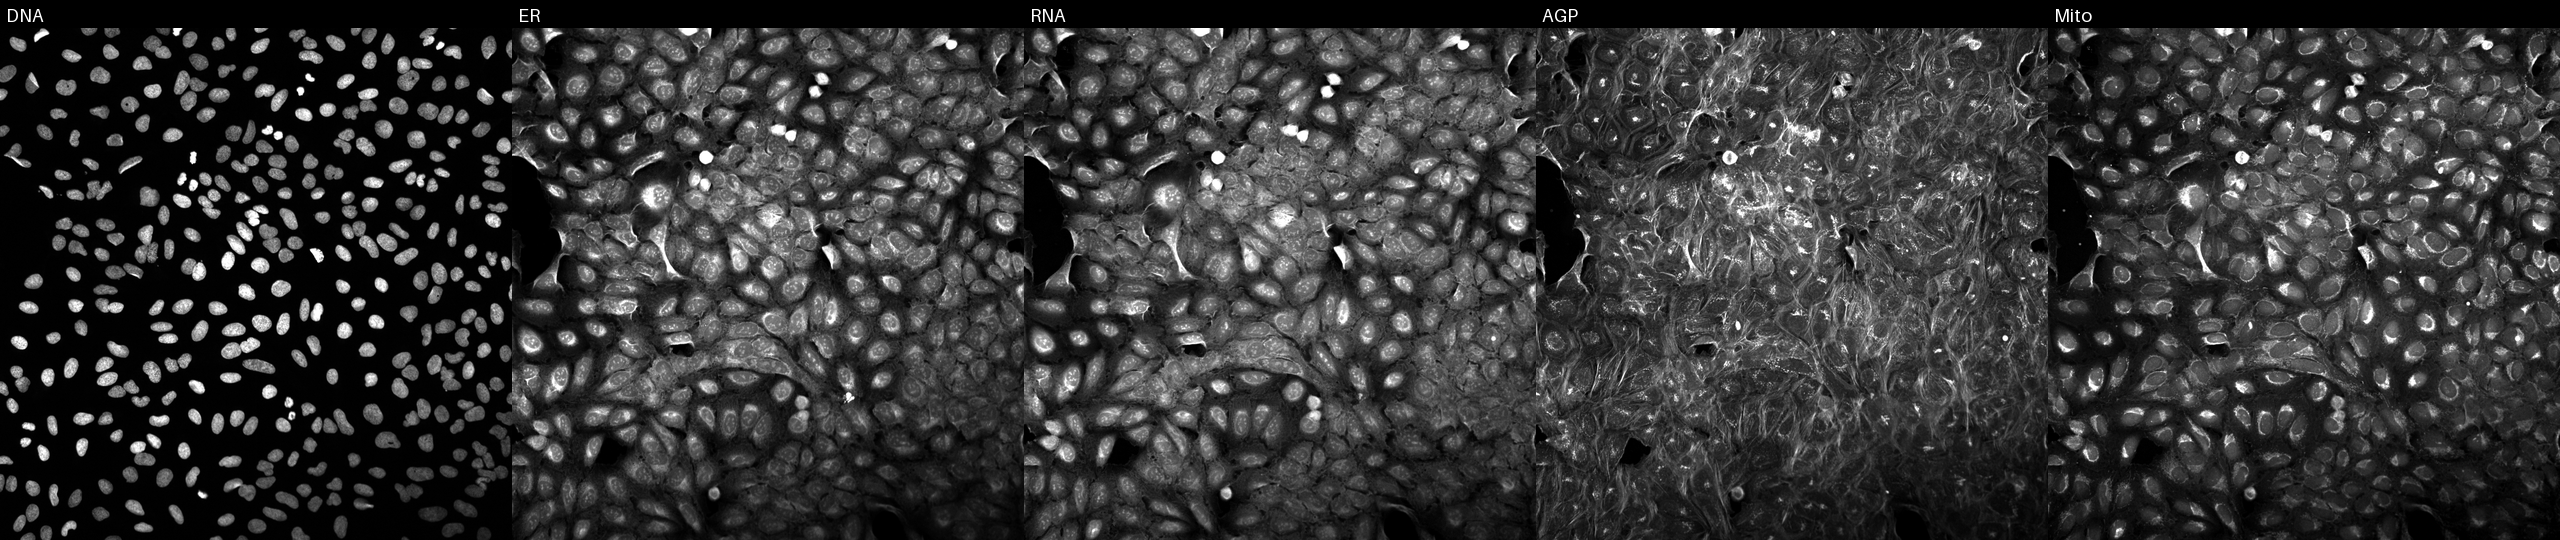
Panels show, left to right, Hoechst 33342, concanavalin A, SYTO 14, phalloidin and WGA, MitoTracker. U2OS osteosarcoma cells perturbed with a small-molecule compound (InChIKey NLSSUSRERAMBTA-UHFFFAOYSA-N) (JUMP id JCP2022_059825). Cell Painting assay, JUMP-CP dataset.